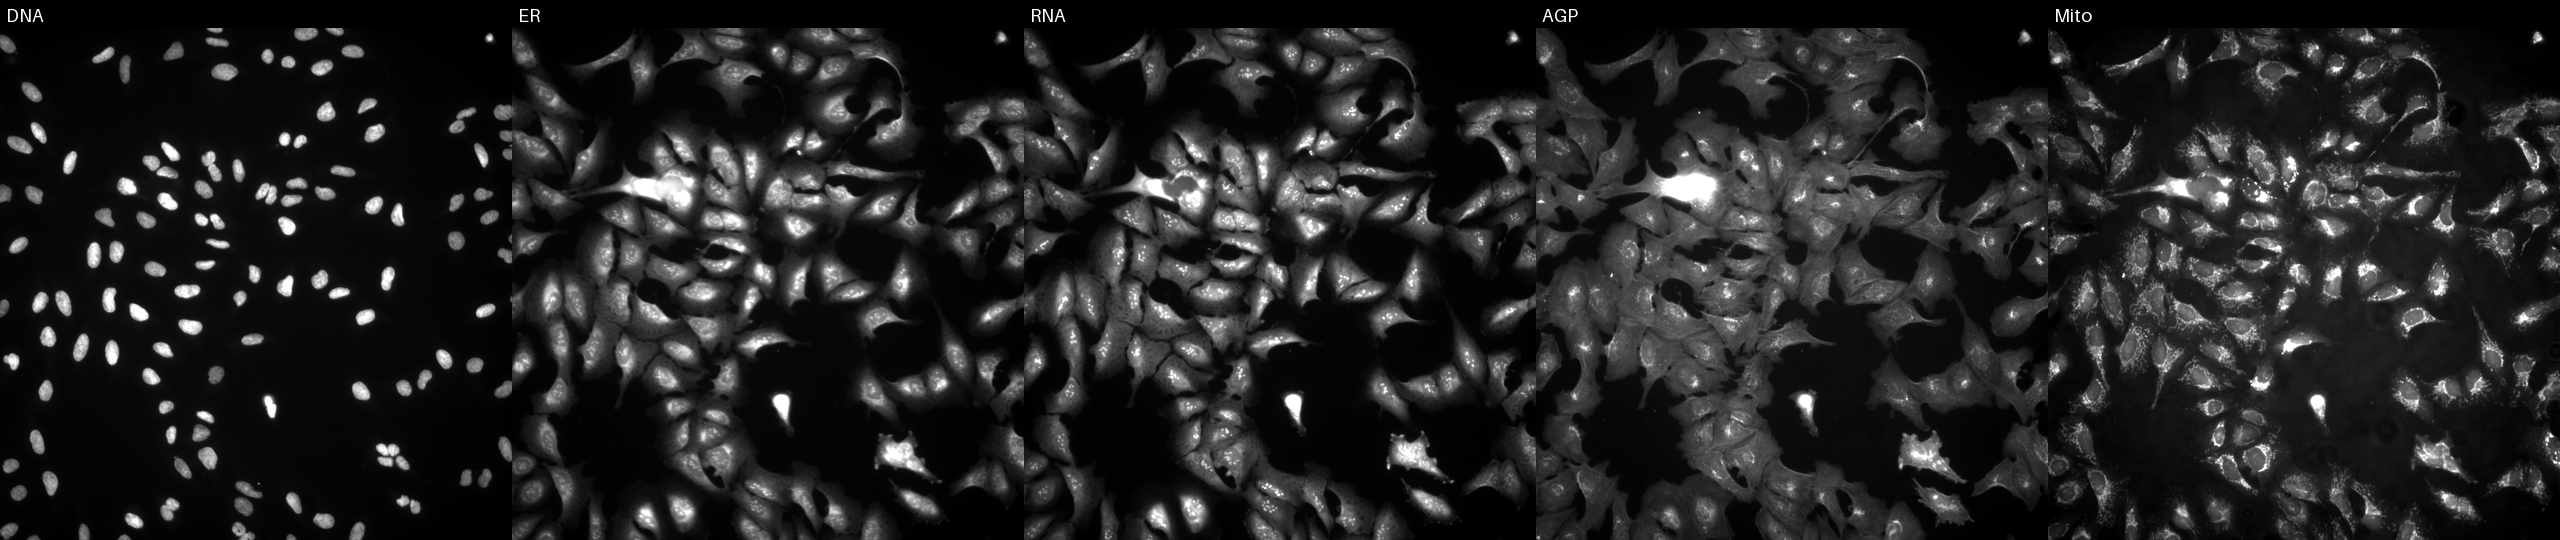
This image strip shows the five Cell Painting channels for a single field of U2OS cells transduced with an ORF construct for S100A1 (JUMP id JCP2022_901375). The five panels, left to right, show DNA (nuclei); ER (endoplasmic reticulum); RNA (nucleoli and cytoplasmic RNA); AGP (actin cytoskeleton, Golgi, and plasma membrane); Mito (mitochondria).